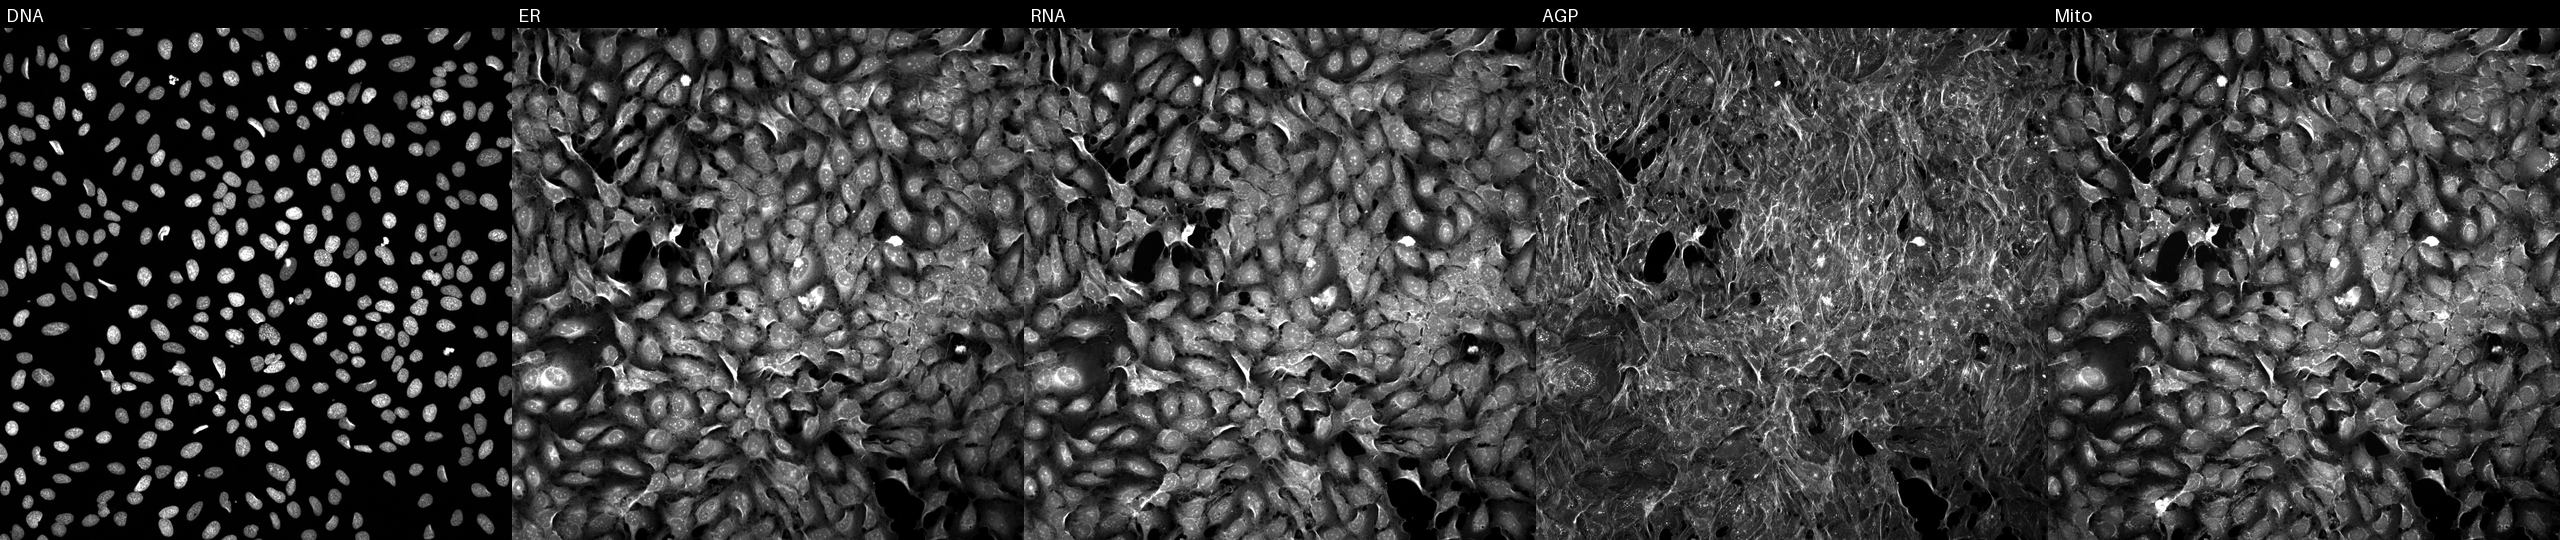
U2OS cells, Cell Painting assay, exposed to the positive-control compound FK-866. From left to right: DNA (nuclei); ER (endoplasmic reticulum); RNA (nucleoli and cytoplasmic RNA); AGP (actin cytoskeleton, Golgi, and plasma membrane); Mito (mitochondria). Each panel is percentile-stretched 16-bit fluorescence. Source 5, plate APTJUM105, well P24.